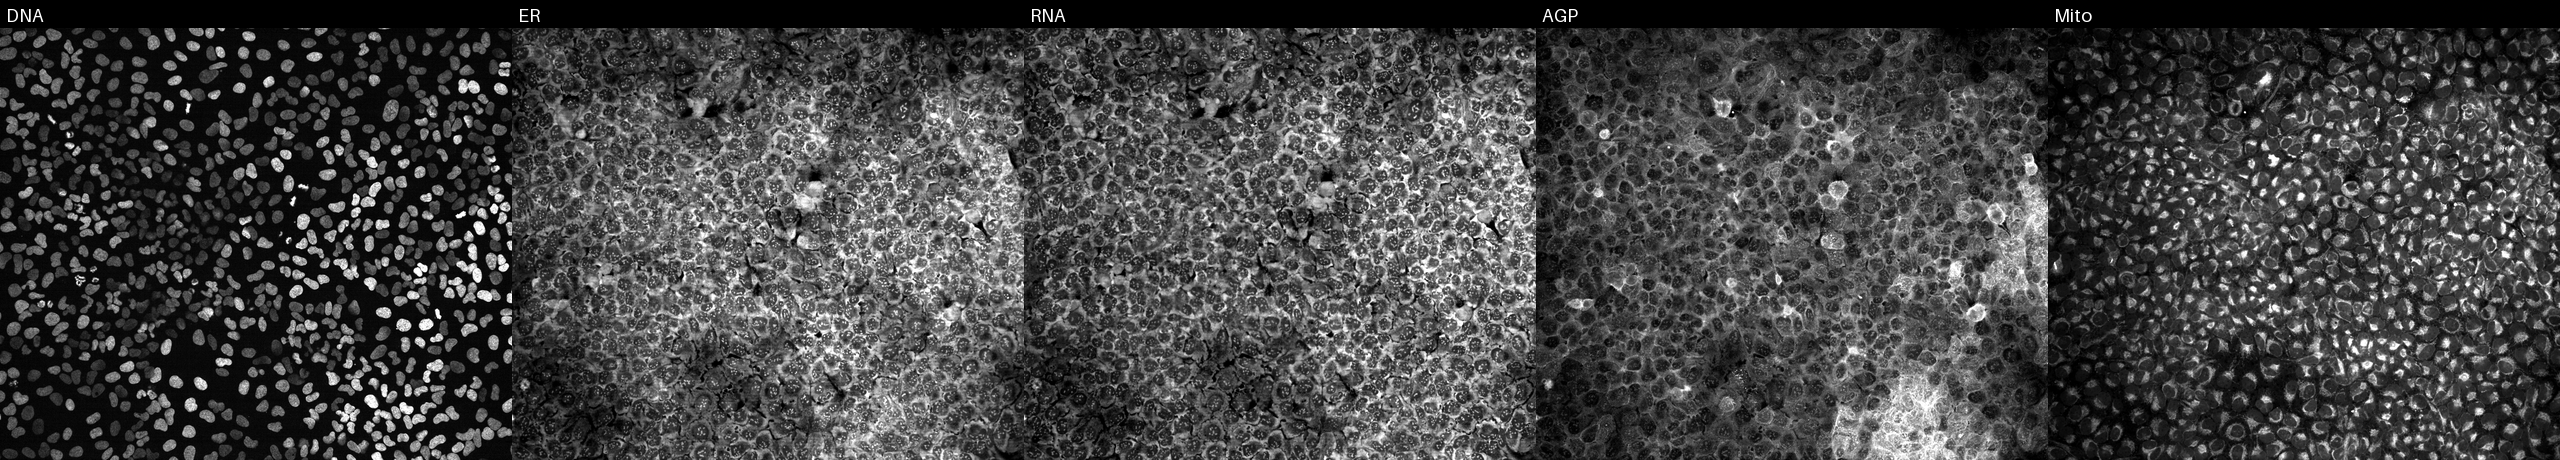
Panels show, left to right, DNA, ER, RNA, AGP, and Mito. U2OS osteosarcoma cells with no CRISPR guide (negative control) (JUMP id JCP2022_800001). Cell Painting assay, JUMP-CP dataset.